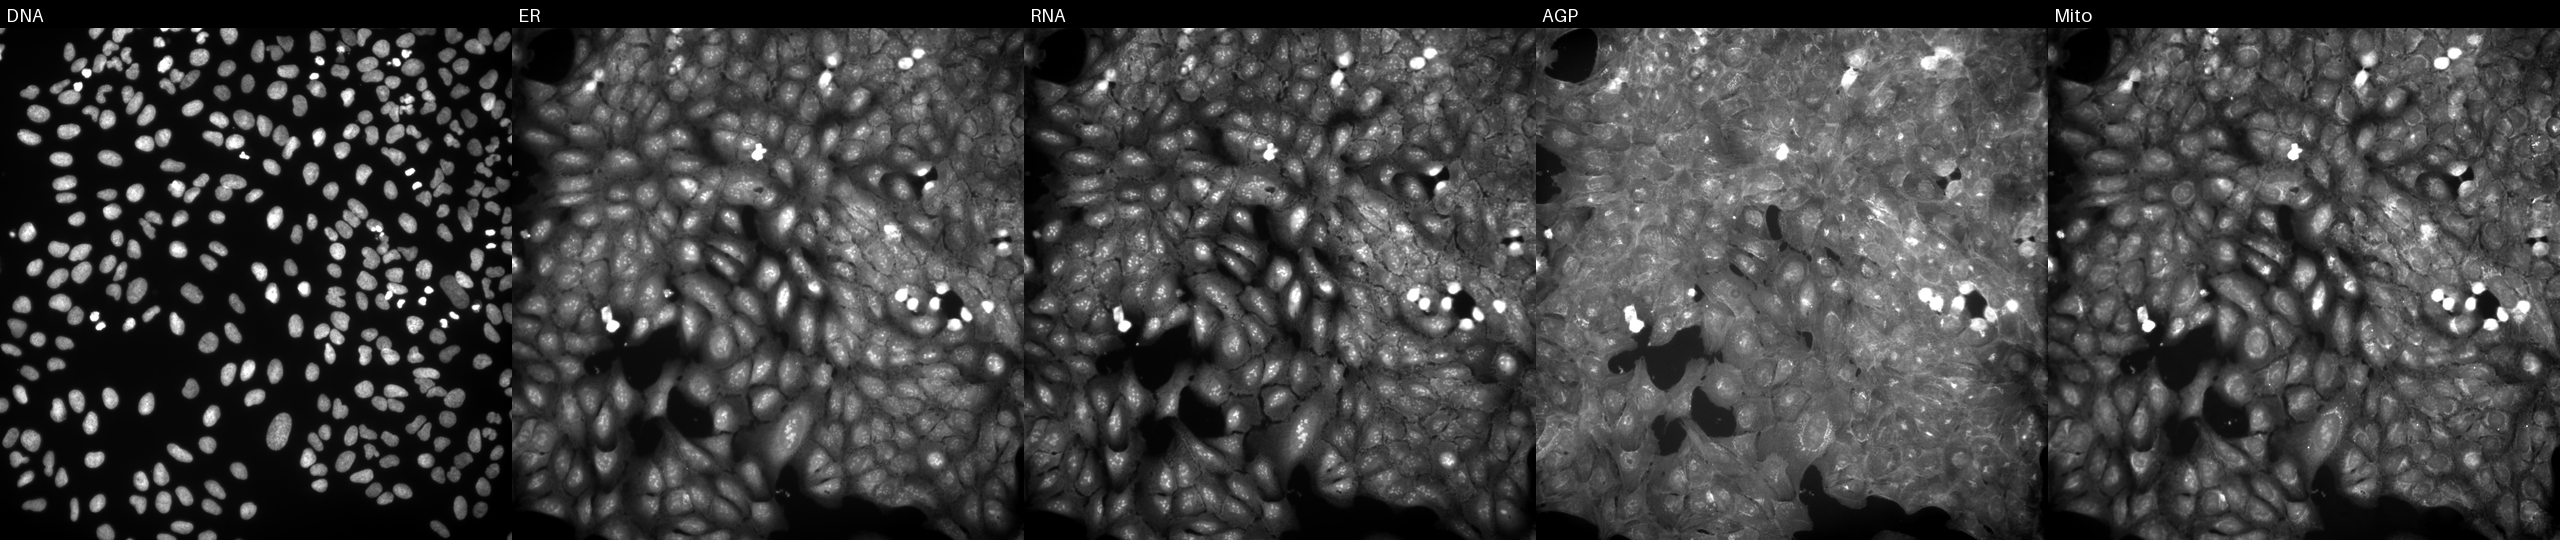
This image strip shows the five Cell Painting channels for a single field of U2OS cells perturbed with a small-molecule compound (InChIKey DEQRGPSFELFOPP-UHFFFAOYSA-N) (JUMP id JCP2022_015428). From left to right: DNA (nuclei); ER (endoplasmic reticulum); RNA (nucleoli and cytoplasmic RNA); AGP (actin cytoskeleton, Golgi, and plasma membrane); Mito (mitochondria).